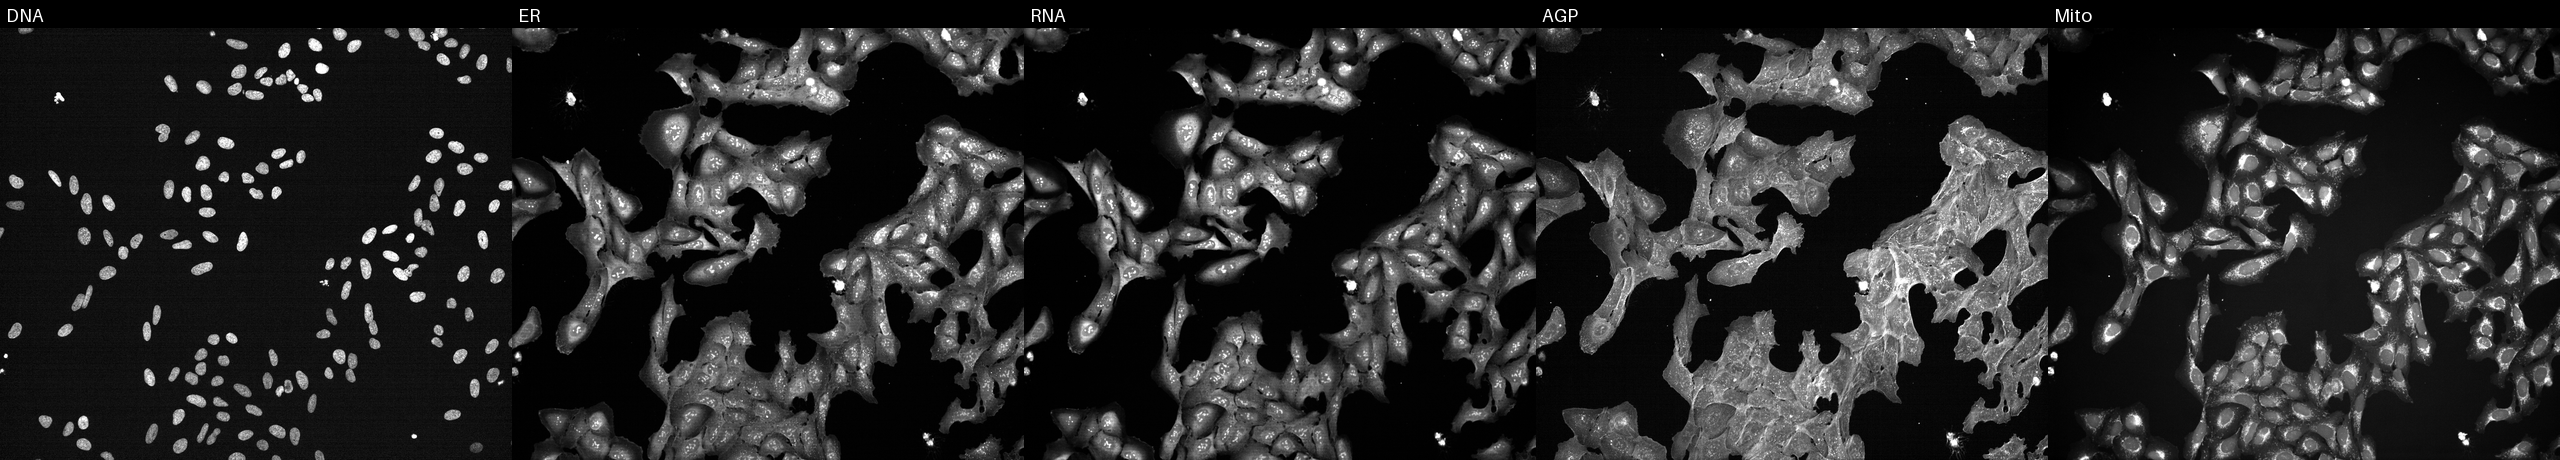
Panels show, left to right, Hoechst 33342, concanavalin A, SYTO 14, phalloidin and WGA, MitoTracker. U2OS osteosarcoma cells treated with a small-molecule compound [SMILES: OCc1ccc(-c2nn(Cc3ccccc3)c3ccccc23)o1]. Cell Painting assay, JUMP-CP dataset.